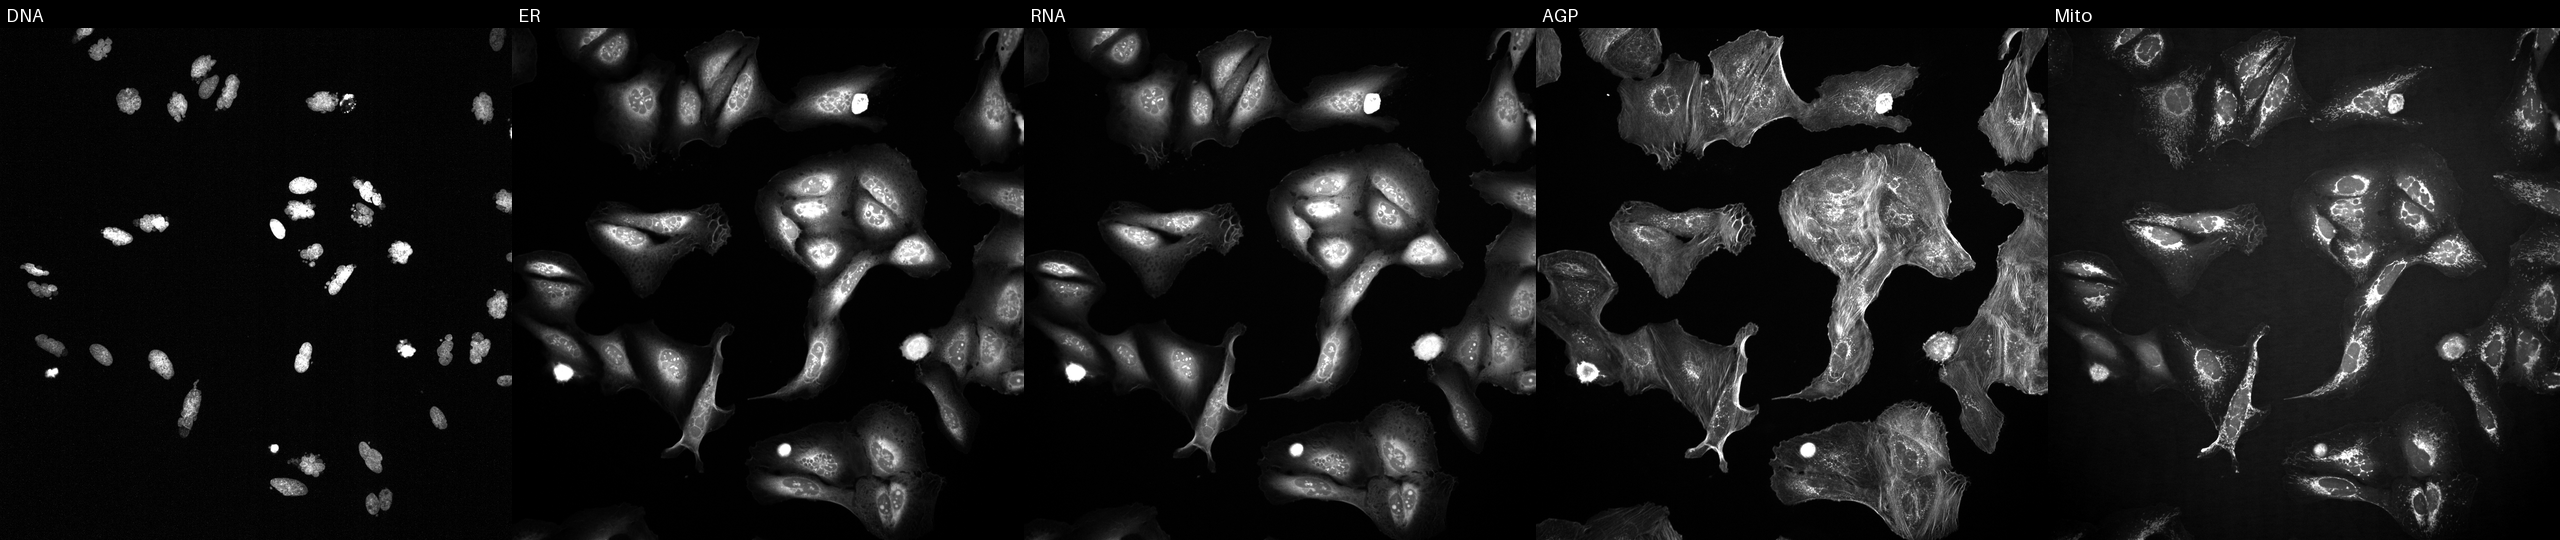
This image strip shows the five Cell Painting channels for a single field of U2OS cells treated with AMG900 (positive-control compound). Panels show, left to right, DNA, ER, RNA, AGP, and Mito.